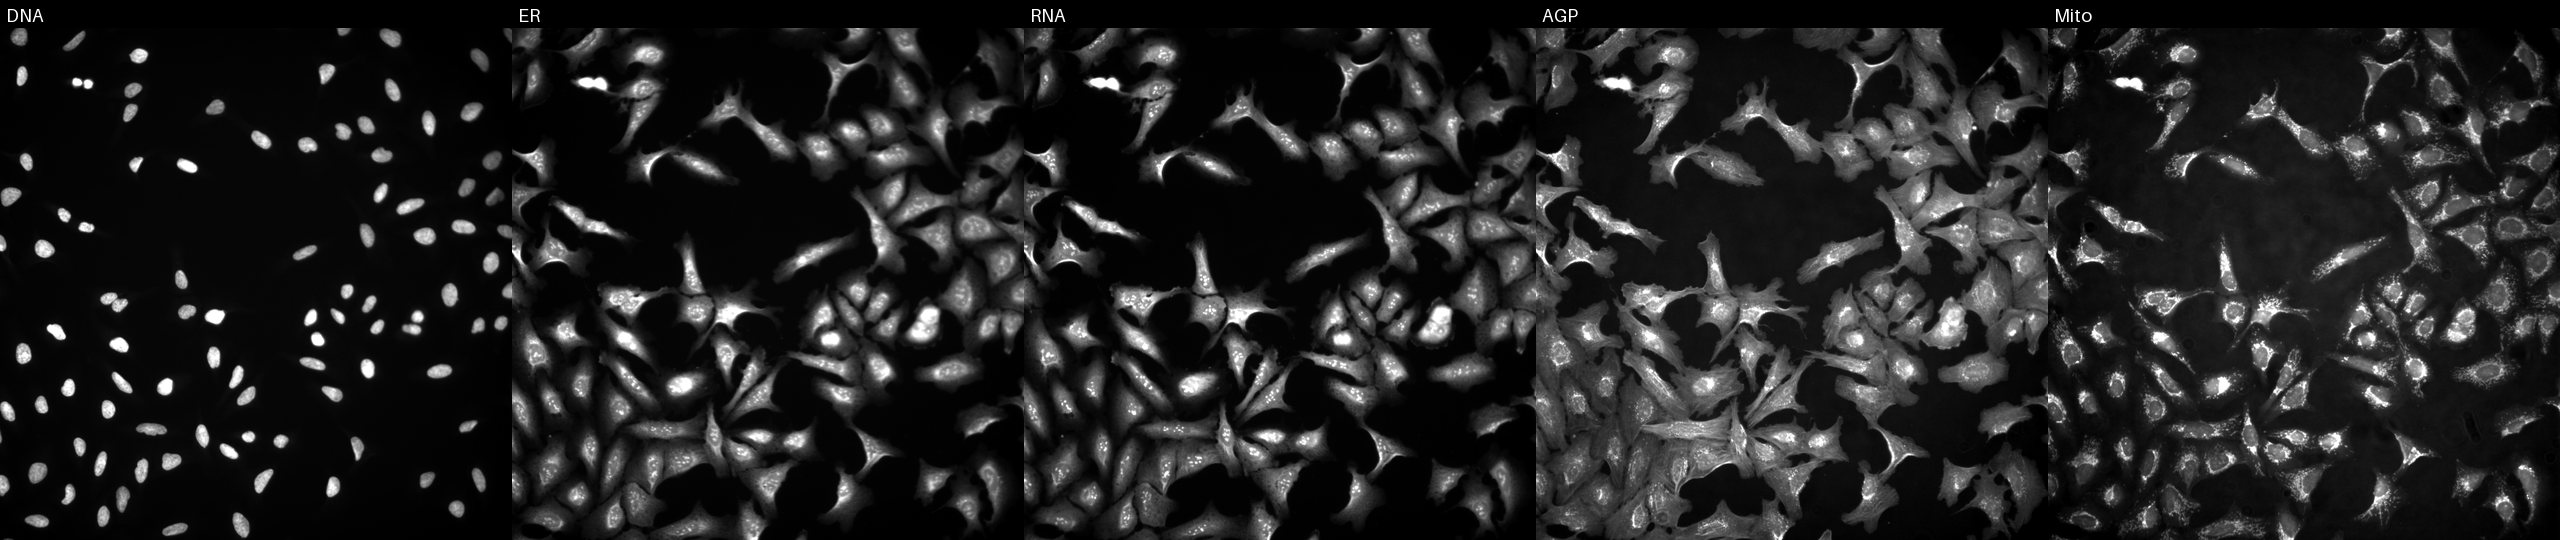
Channels (left→right): DNA, ER, RNA, AGP, and Mito. U2OS osteosarcoma cells expressing LUCIFERASE (ORF negative control) (JUMP id JCP2022_915130). Cell Painting assay, JUMP-CP dataset.